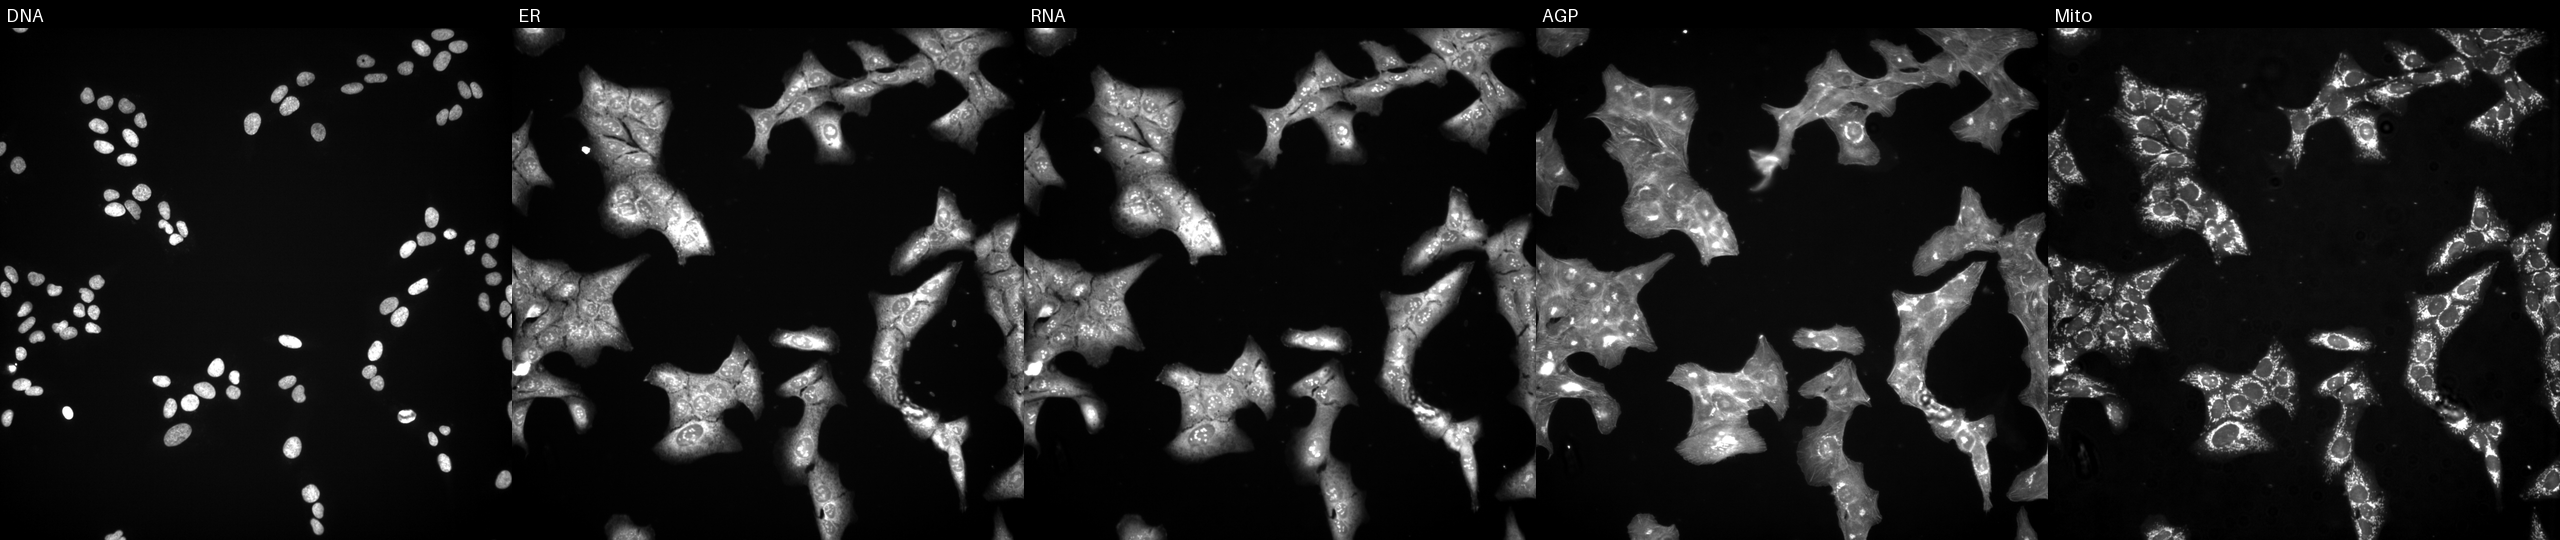
Five-channel Cell Painting image of U2OS cells exposed to a small-molecule compound (JUMP id JCP2022_019033). The five panels, left to right, show DNA (nuclei); ER (endoplasmic reticulum); RNA (nucleoli and cytoplasmic RNA); AGP (actin cytoskeleton, Golgi, and plasma membrane); Mito (mitochondria).